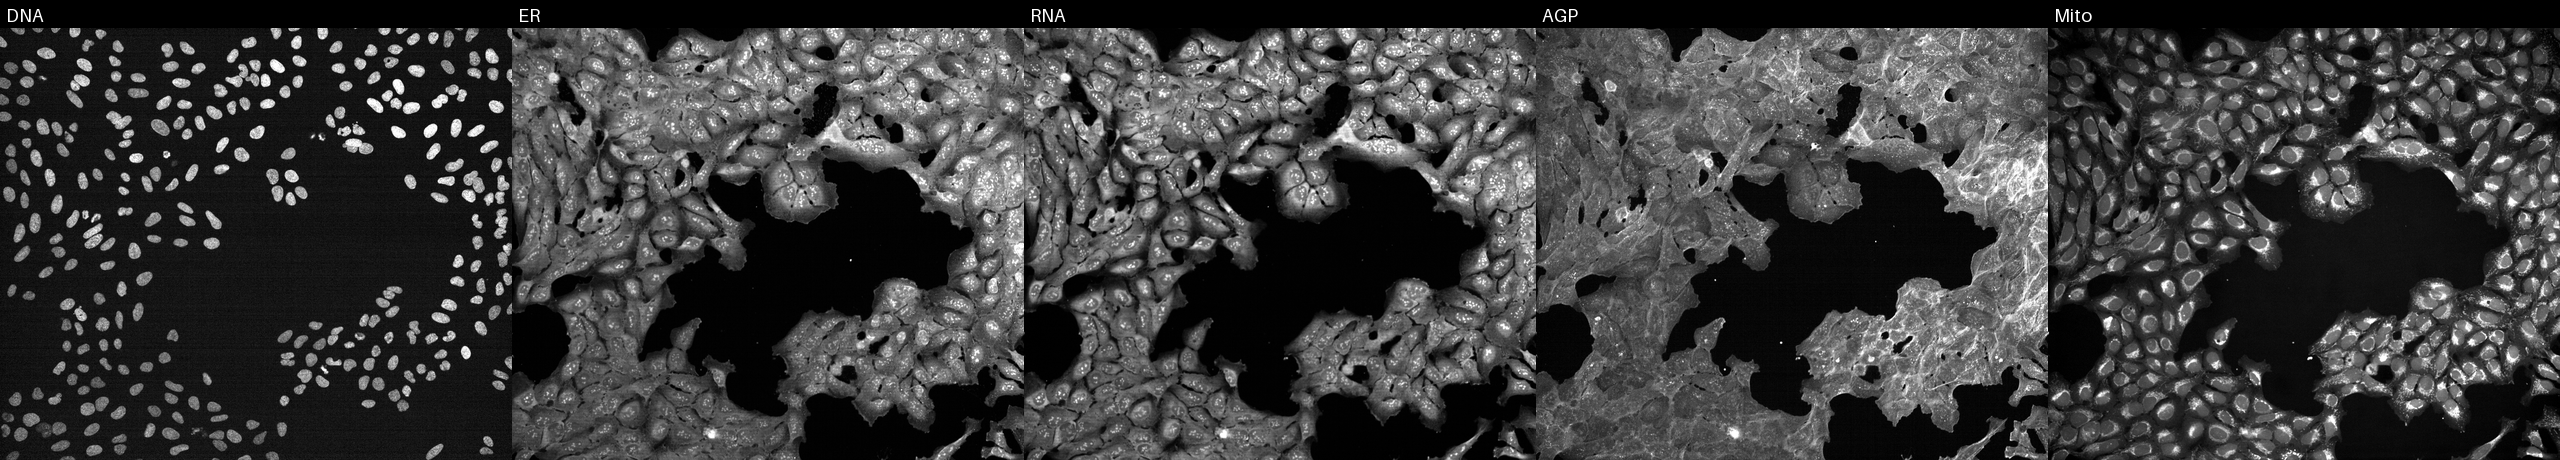
The five panels, left to right, show DNA, ER, RNA, AGP, and Mito. U2OS osteosarcoma cells exposed to a small-molecule compound (InChIKey PIMZUZSSNYHVCU-UHFFFAOYSA-N) [SMILES: C=C(C)C1C2OC(=O)C1C1(O)CC3OC34C(=O)OC2C14C] (JUMP id JCP2022_068838). Cell Painting assay, JUMP-CP dataset.